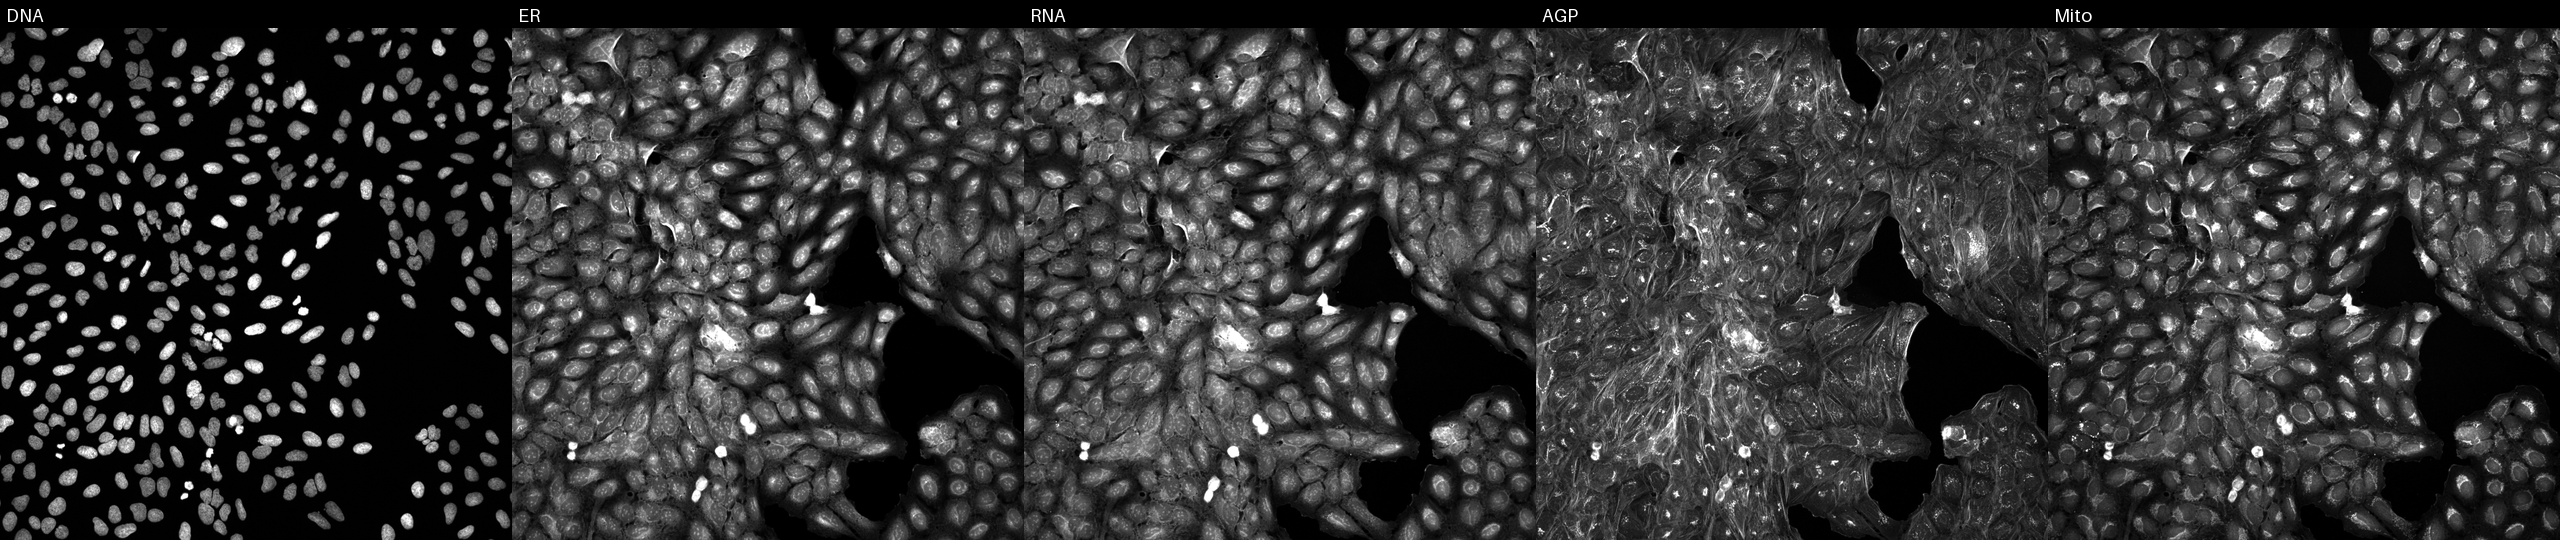
U2OS cells, Cell Painting assay, exposed to a small-molecule compound (InChIKey BNULPHLCEAONFZ-UHFFFAOYSA-N). The five panels, left to right, show DNA (nuclei); ER (endoplasmic reticulum); RNA (nucleoli and cytoplasmic RNA); AGP (actin cytoskeleton, Golgi, and plasma membrane); Mito (mitochondria). Each panel is percentile-stretched 16-bit fluorescence. Source 5, plate APTJUM106, well F08.